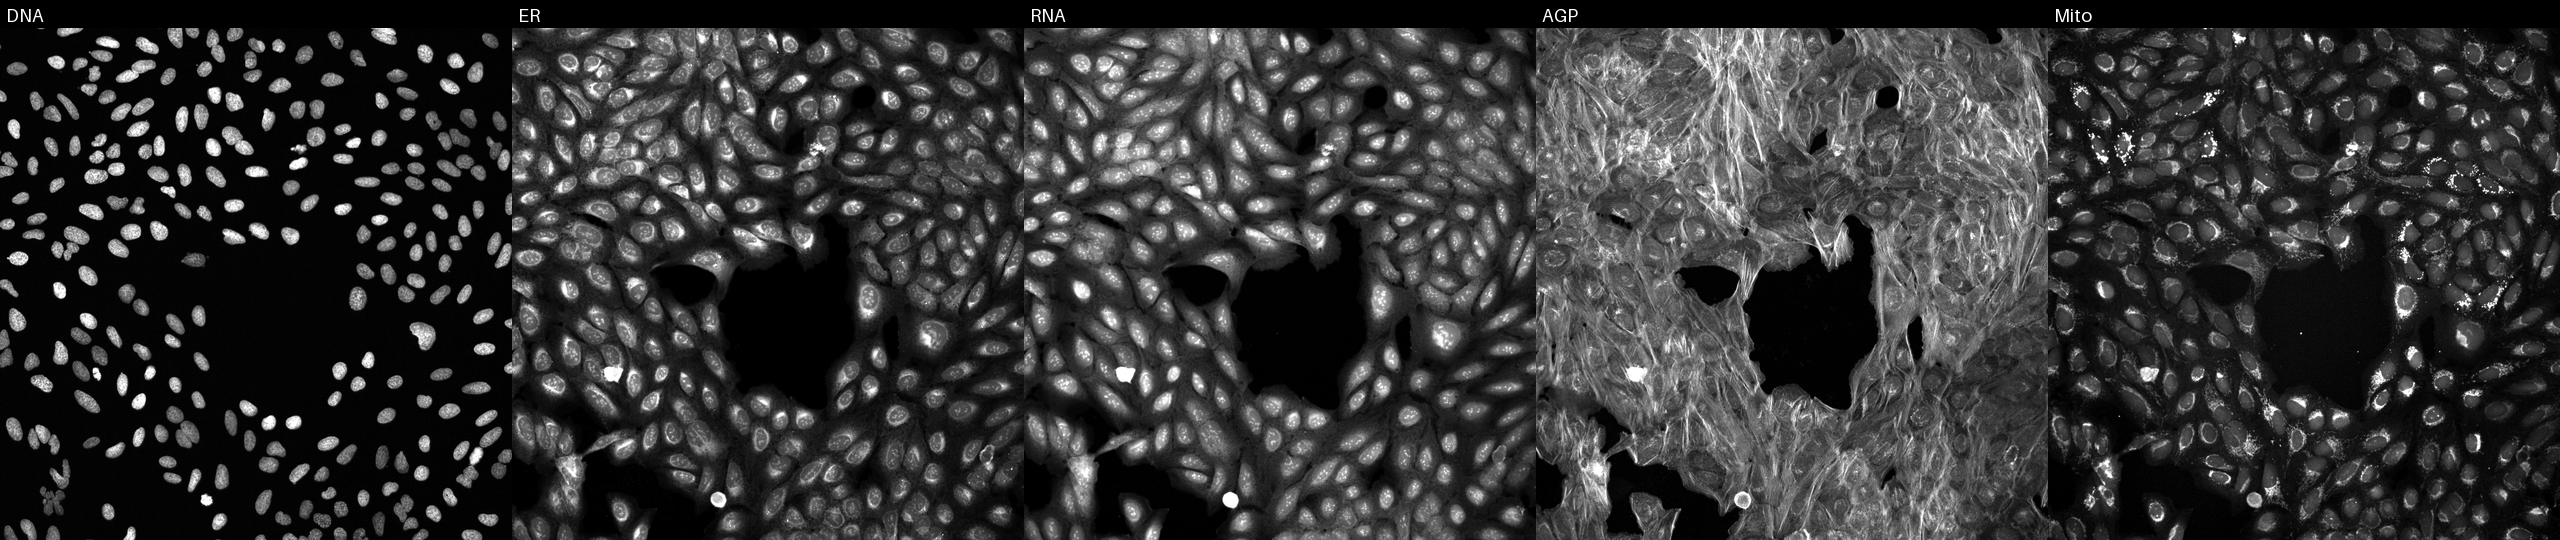
High-content fluorescence microscopy (Cell Painting). Cell line: U2OS. Perturbation: exposed to a small-molecule compound (InChIKey TXZPMHLMPKIUGK-UHFFFAOYSA-N) (JUMP id JCP2022_087474). Panels show, left to right, Hoechst 33342, concanavalin A, SYTO 14, phalloidin and WGA, MitoTracker. Source 6, plate 110000293093, well C06.